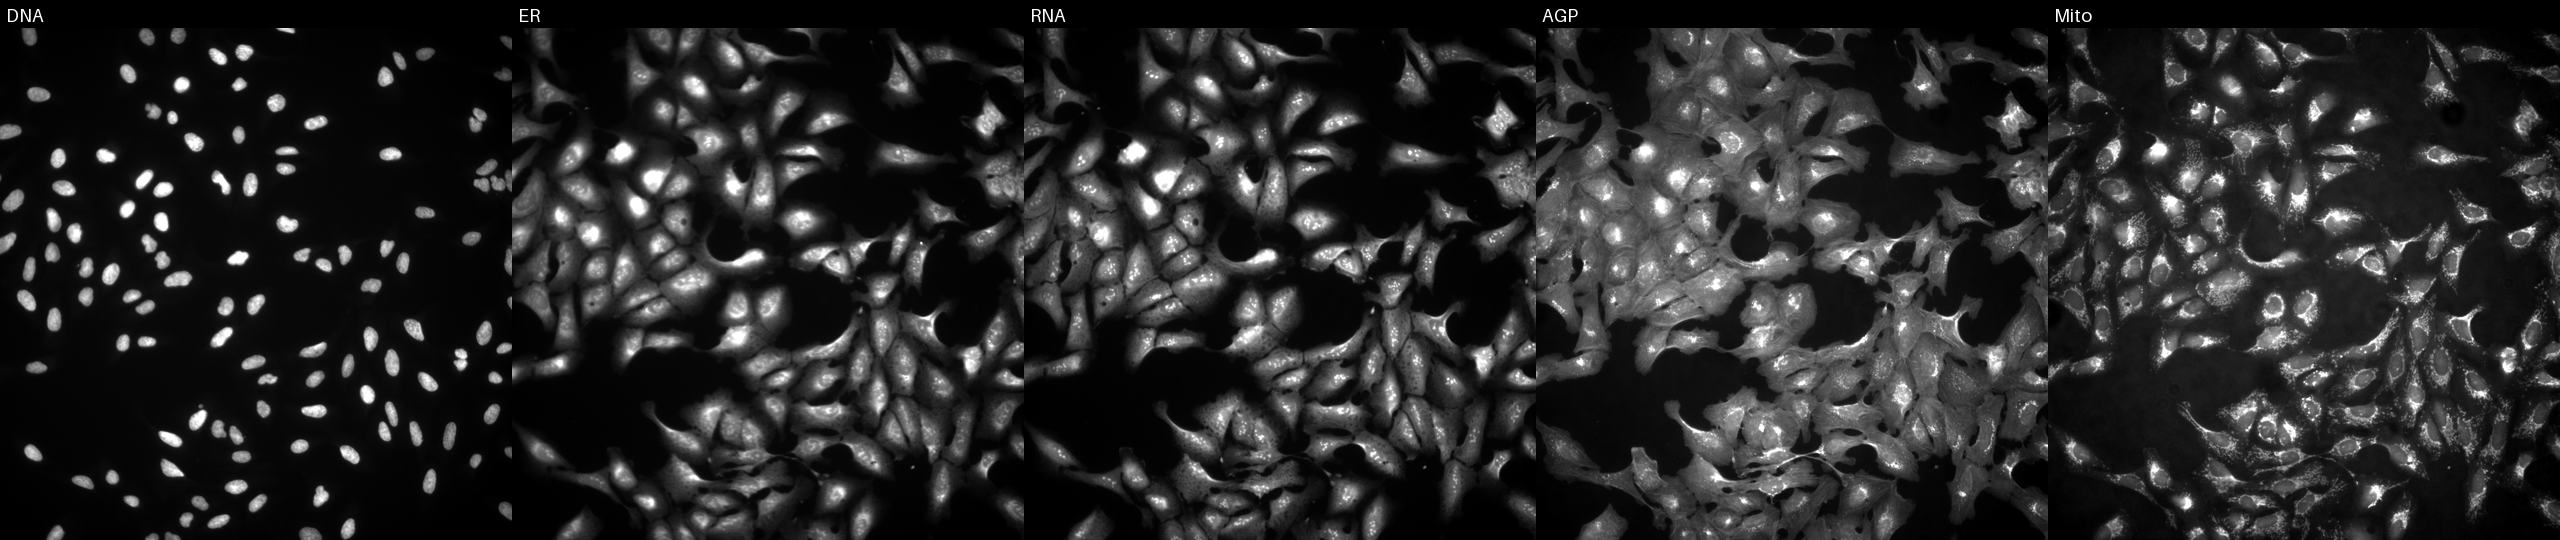
U2OS cells, Cell Painting assay, in an empty control well (no perturbation). Panels show, left to right, DNA (nuclei); ER (endoplasmic reticulum); RNA (nucleoli and cytoplasmic RNA); AGP (actin cytoskeleton, Golgi, and plasma membrane); Mito (mitochondria). Each panel is percentile-stretched 16-bit fluorescence.